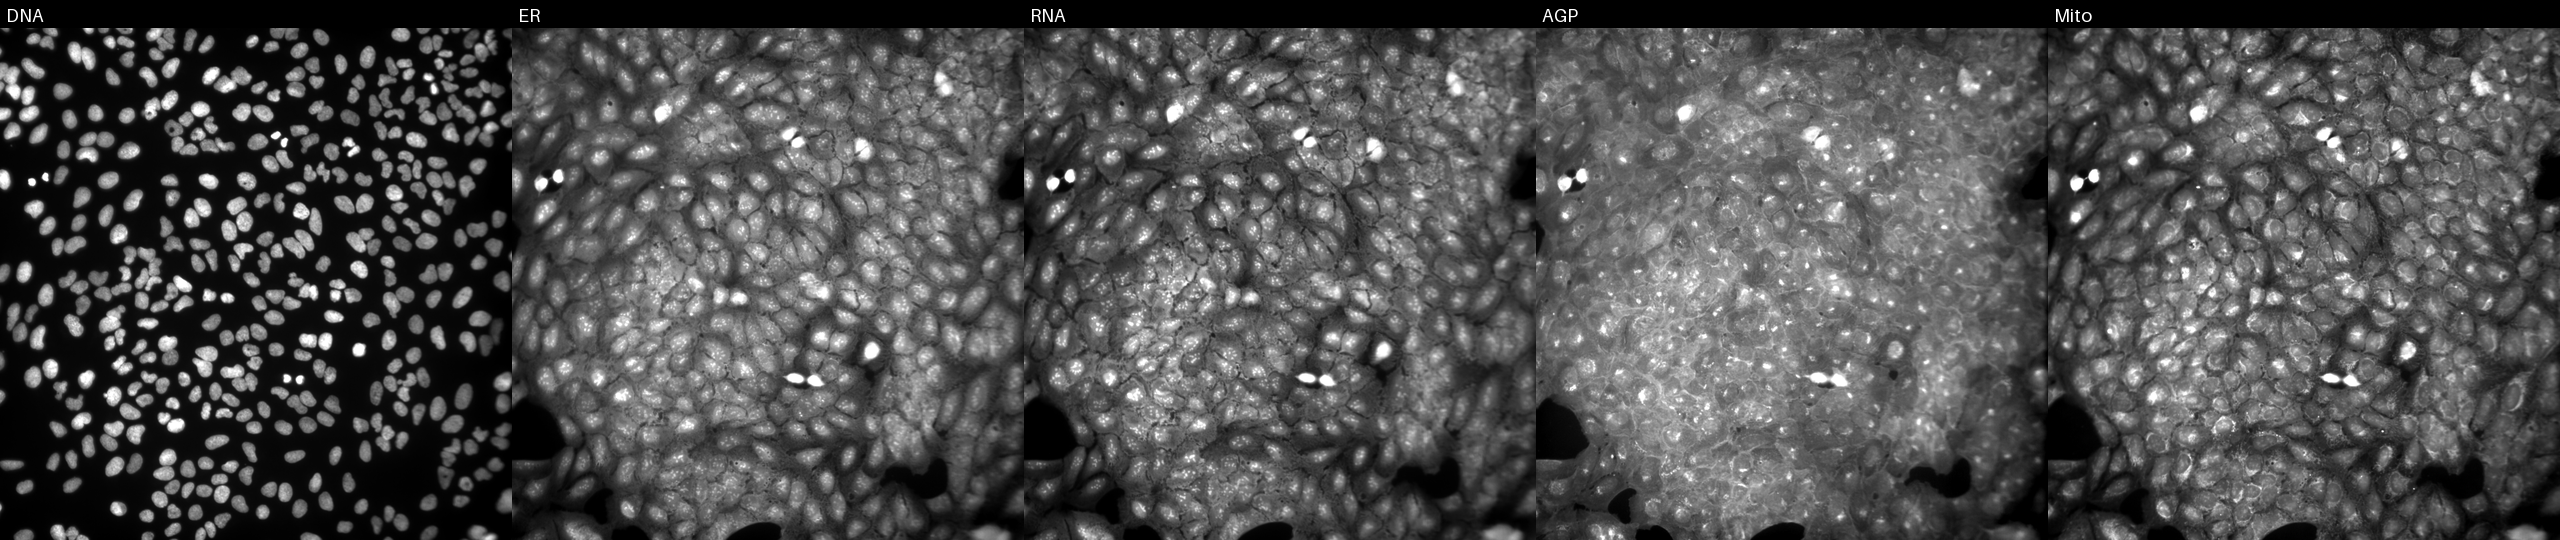
This image strip shows the five Cell Painting channels for a single field of U2OS cells exposed to a small-molecule compound (InChIKey GORUZCVPPYPLIX-UHFFFAOYSA-N). The five panels, left to right, show DNA, ER, RNA, AGP, and Mito. Source 9, plate GR00003381, well M46.